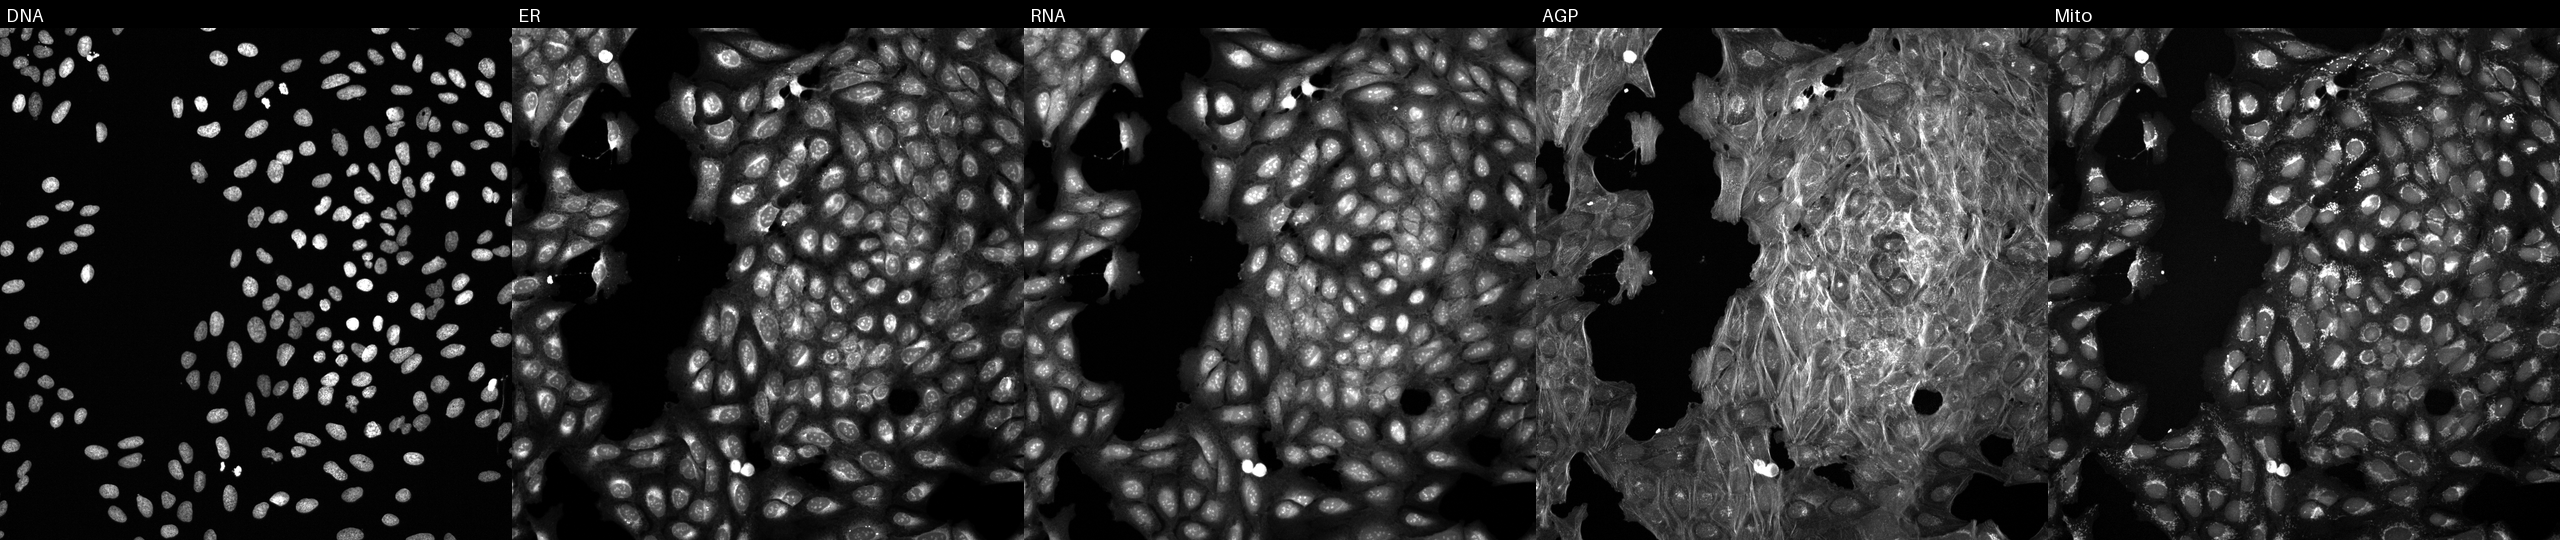
Channels (left→right): DNA (nuclei); ER (endoplasmic reticulum); RNA (nucleoli and cytoplasmic RNA); AGP (actin cytoskeleton, Golgi, and plasma membrane); Mito (mitochondria). U2OS osteosarcoma cells exposed to DMSO alone as a negative control (JUMP id JCP2022_033924). Cell Painting assay, JUMP-CP dataset.